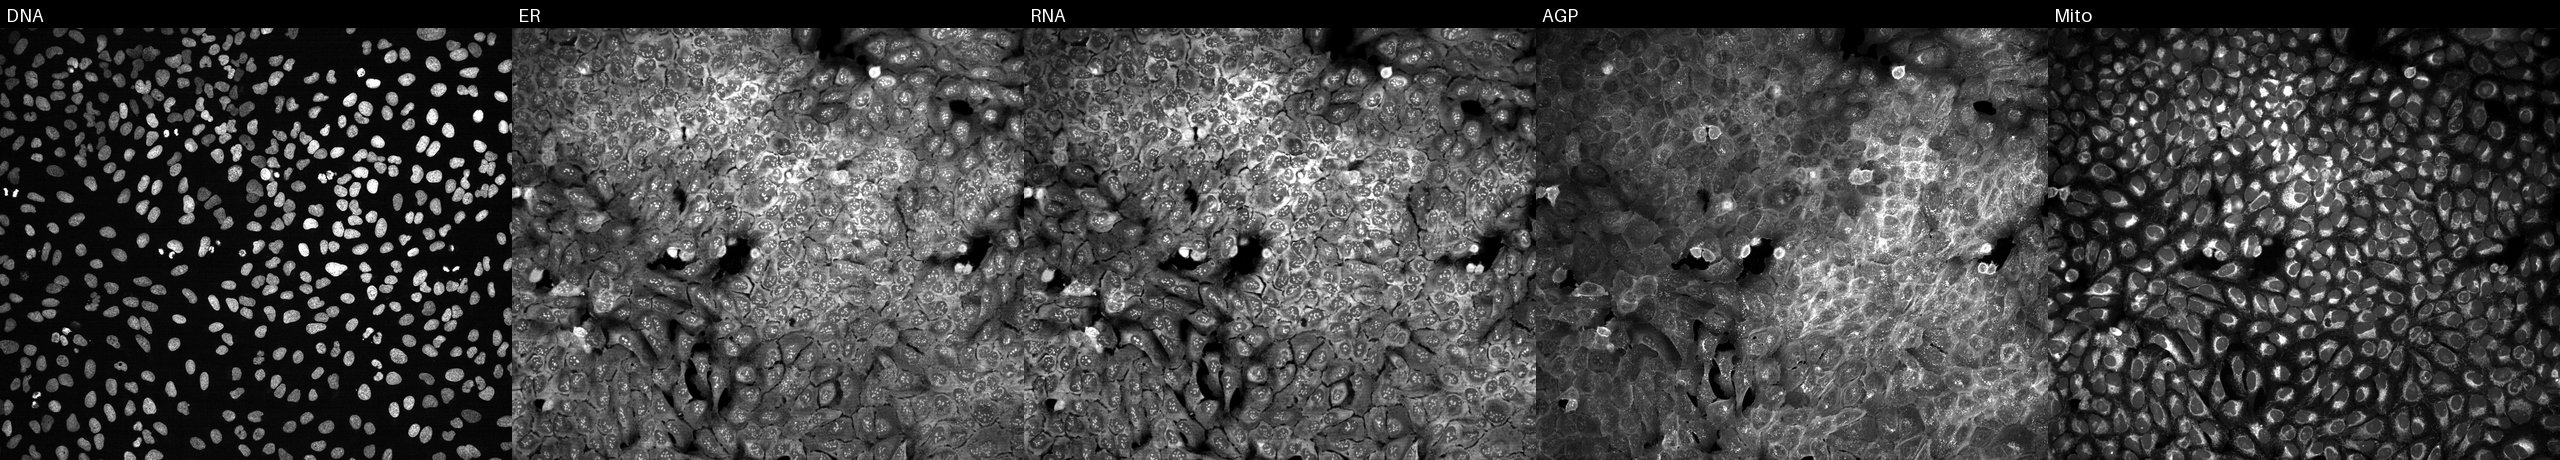
High-content fluorescence microscopy (Cell Painting). Cell line: U2OS. Perturbation: following CRISPR knockout of GMEB2. From left to right: Hoechst 33342, concanavalin A, SYTO 14, phalloidin and WGA, MitoTracker.